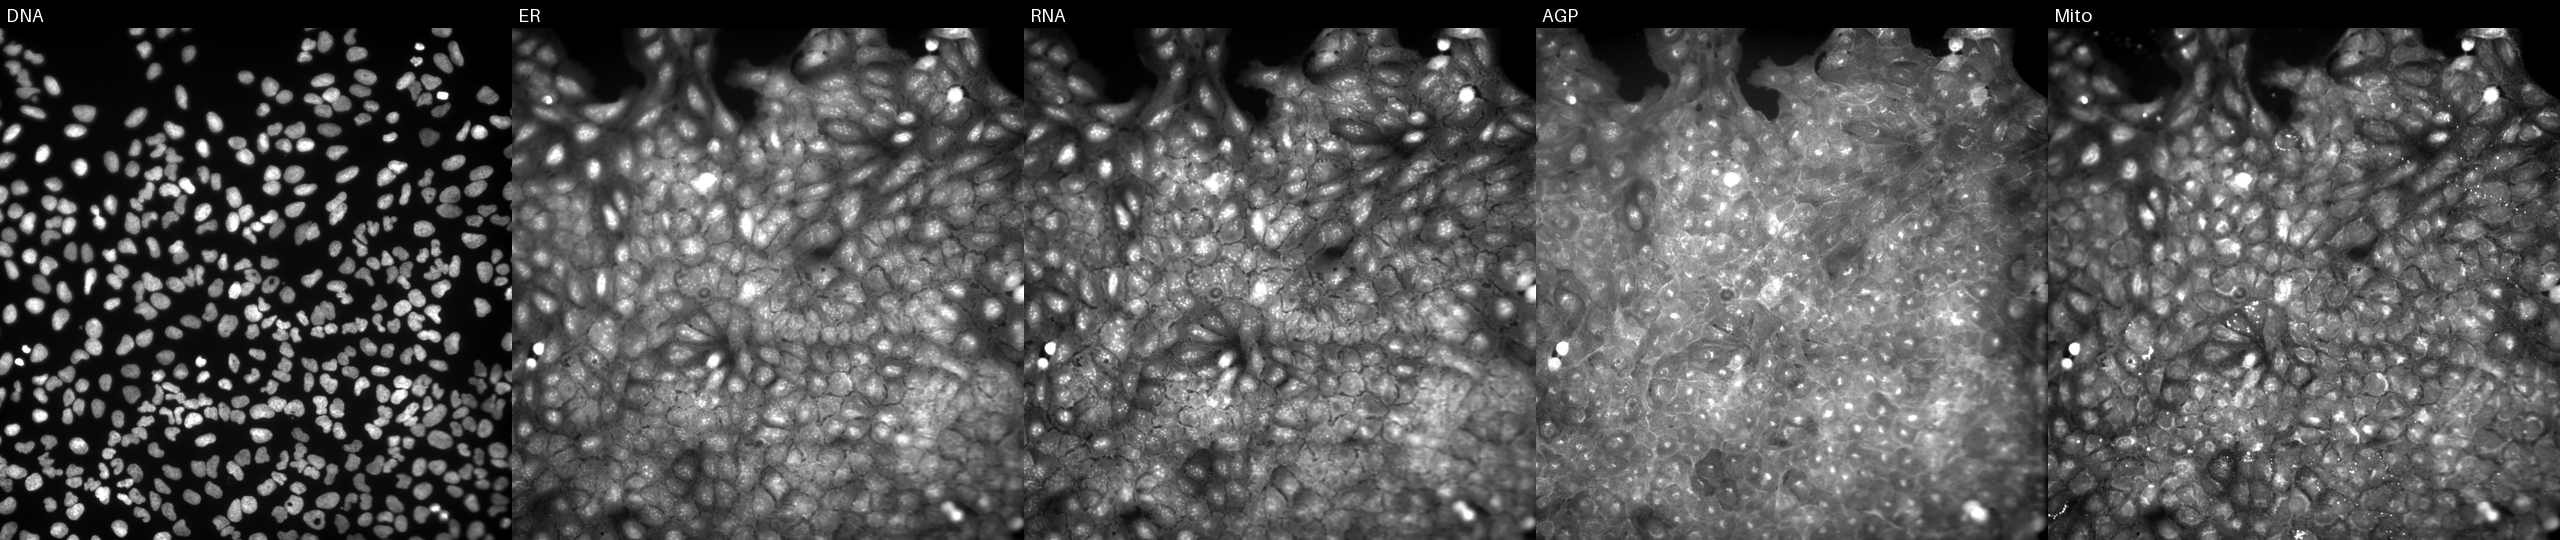
Channels (left→right): Hoechst 33342, concanavalin A, SYTO 14, phalloidin and WGA, MitoTracker. U2OS osteosarcoma cells perturbed with a small-molecule compound [SMILES: O=C1c2ccccc2C(=O)N1CC(=O)N1c2ccccc2CCc2ccccc21]. Cell Painting assay, JUMP-CP dataset. Source 9, plate GR00003381, well AA45.